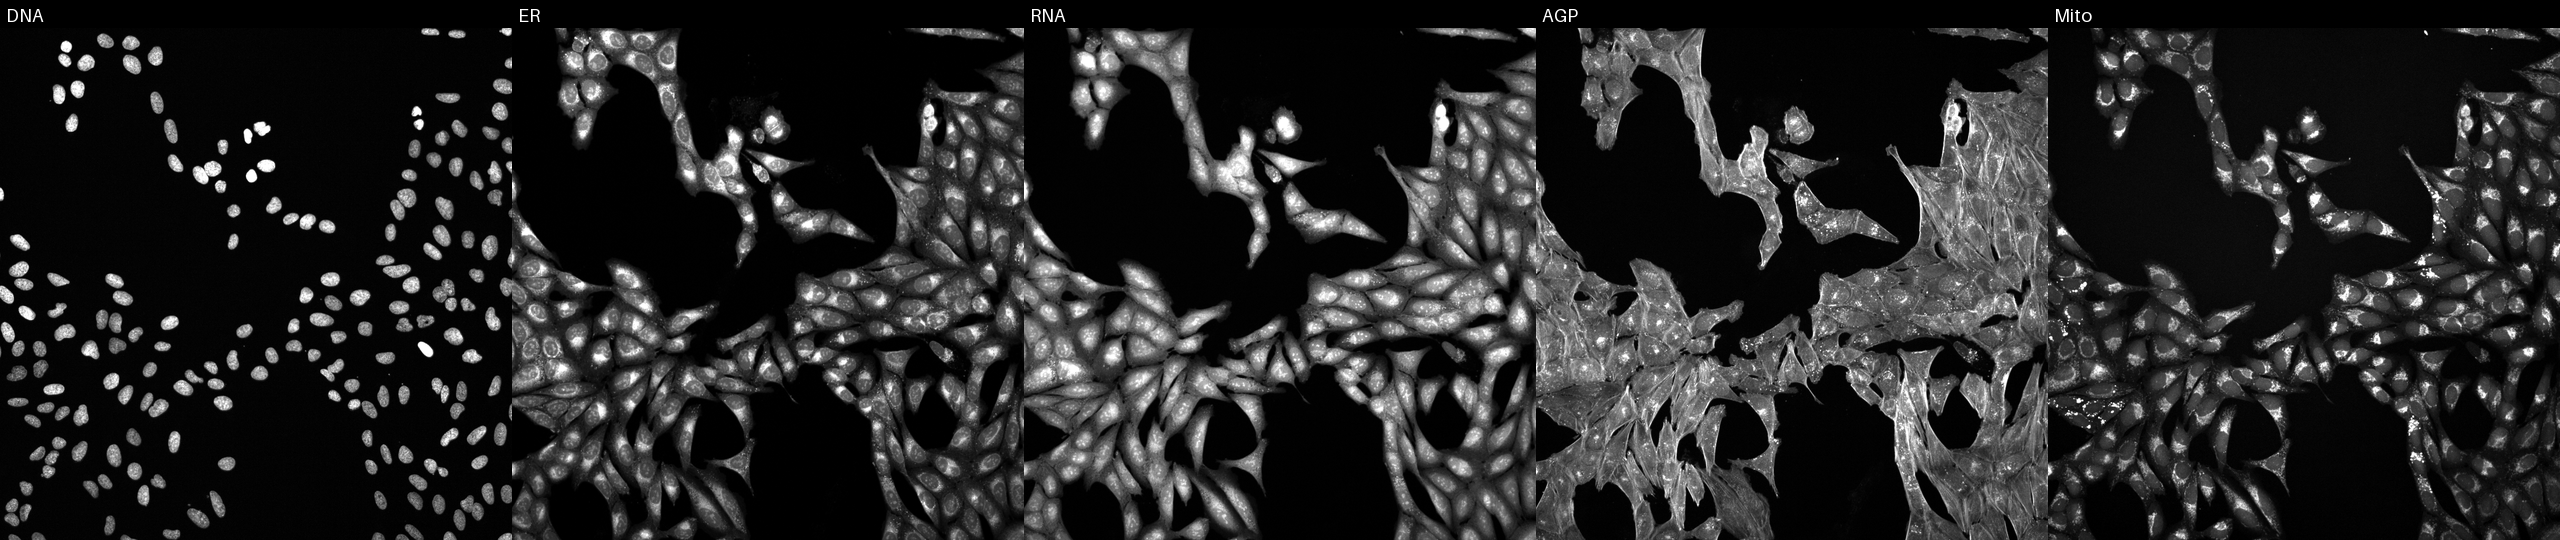
Five-channel Cell Painting image of U2OS cells exposed to a small-molecule compound (InChIKey JVCWPUFNLFSKFS-UHFFFAOYSA-N). The five panels, left to right, show DNA, ER, RNA, AGP, and Mito.